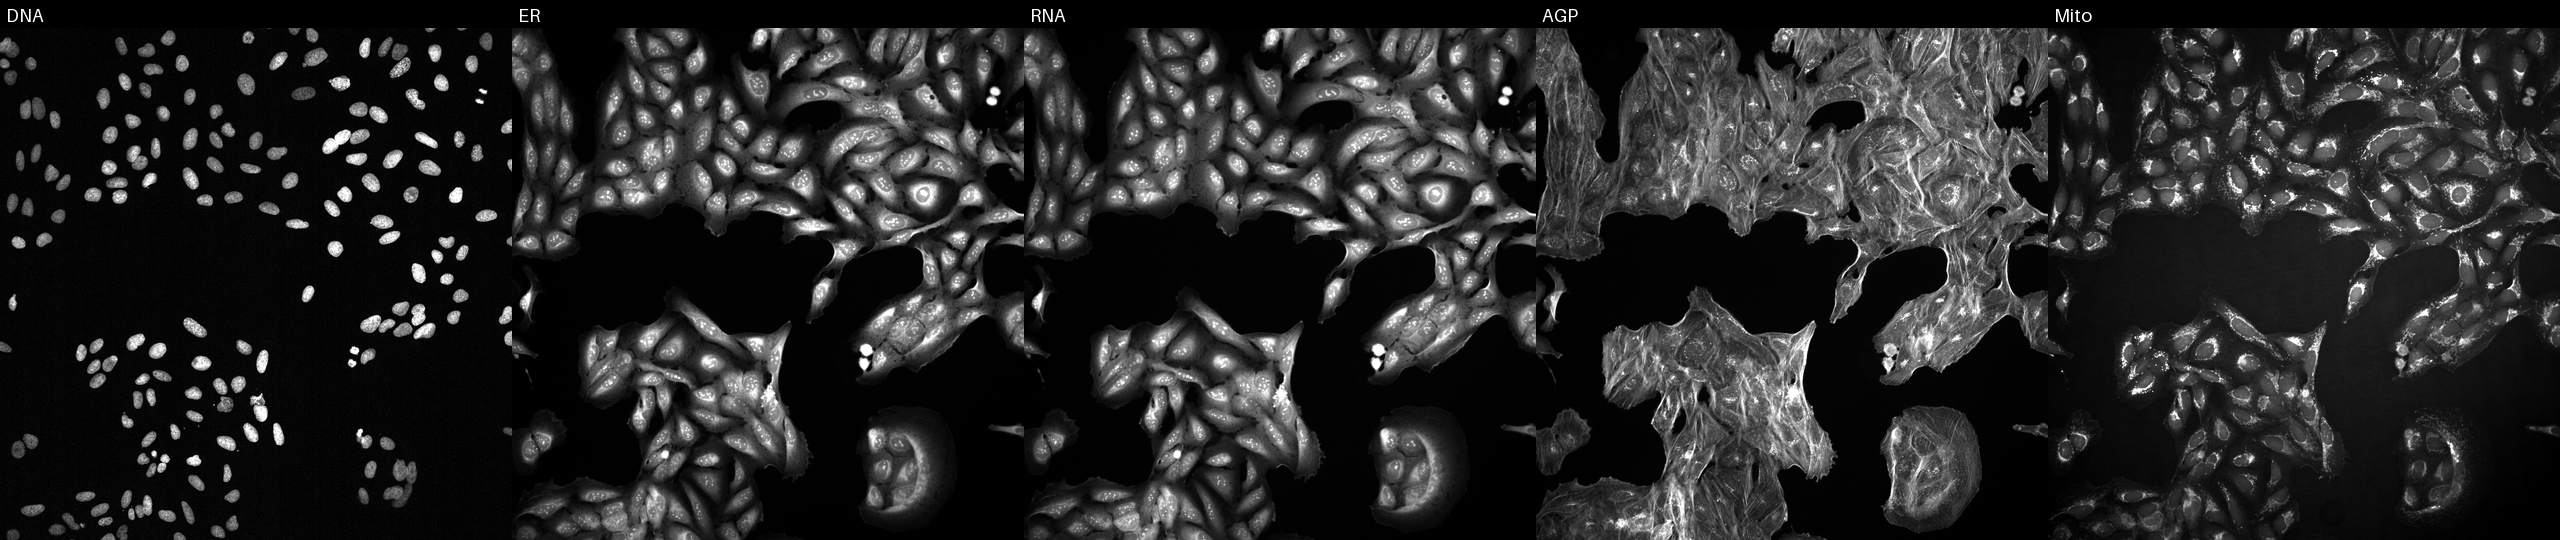
Panels show, left to right, DNA, ER, RNA, AGP, and Mito. U2OS osteosarcoma cells treated with DMSO vehicle only (negative control) (JUMP id JCP2022_033924). Cell Painting assay, JUMP-CP dataset.